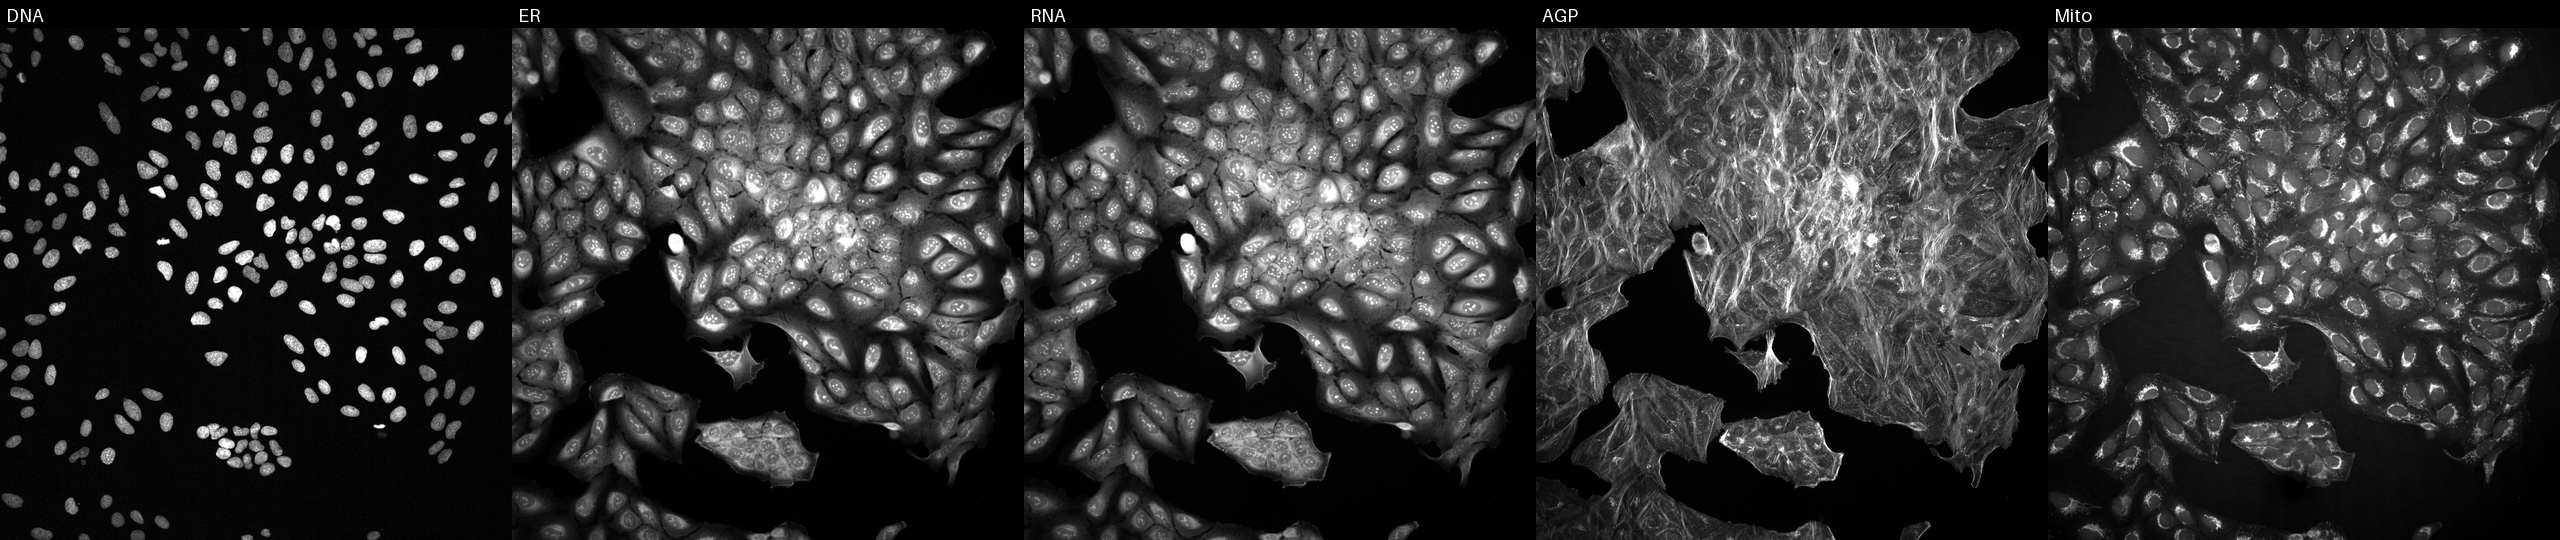
JUMP Cell Painting — COMPOUND plate. U2OS cells with an unidentified perturbation (not annotated in JUMP metadata). From left to right: DNA (nuclei); ER (endoplasmic reticulum); RNA (nucleoli and cytoplasmic RNA); AGP (actin cytoskeleton, Golgi, and plasma membrane); Mito (mitochondria). Source 2, plate 1053601756, well H18.